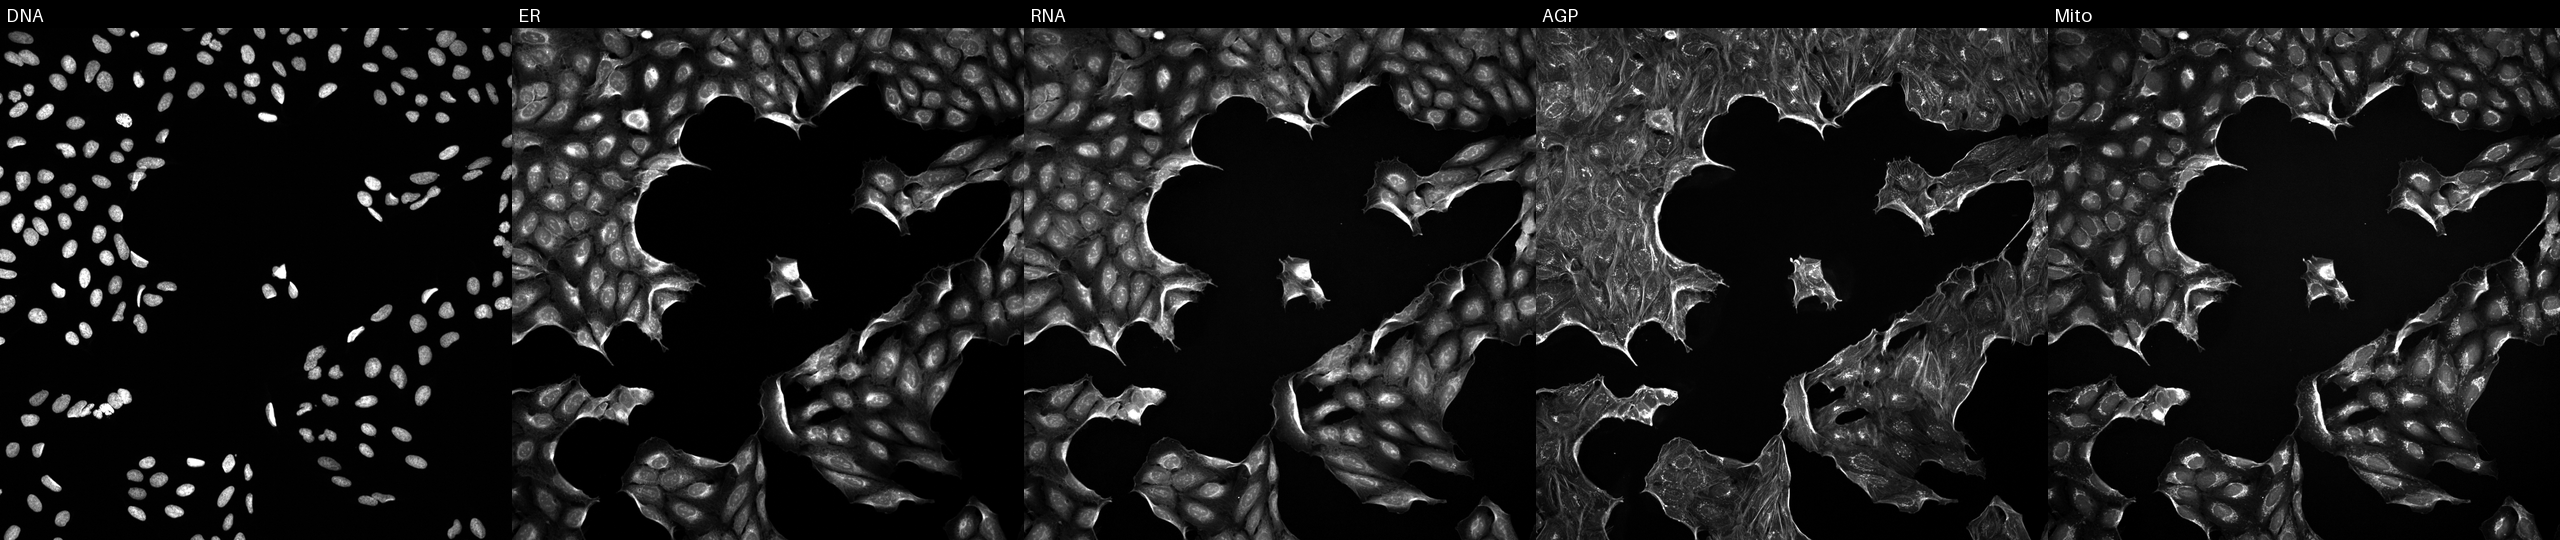
High-content fluorescence microscopy (Cell Painting). Cell line: U2OS. Perturbation: exposed to a small-molecule compound (InChIKey UCAGLBKTLXCODC-UHFFFAOYSA-N) [SMILES: NS(=O)(=O)c1ccc(C(=O)O)cc1] (JUMP id JCP2022_088224). Panels show, left to right, DNA, ER, RNA, AGP, and Mito.